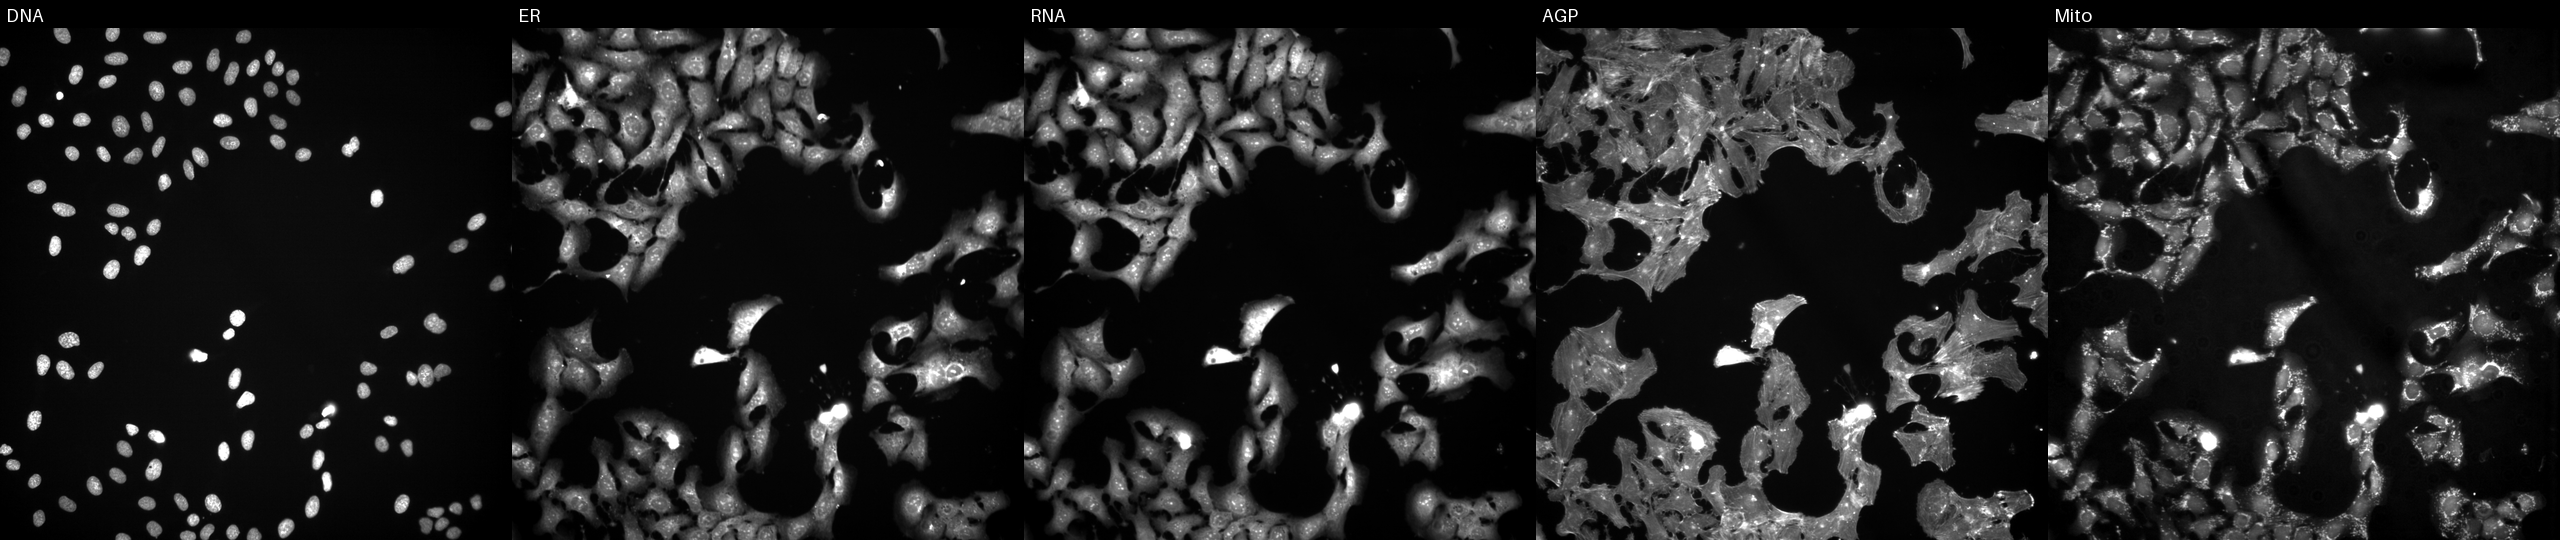
JUMP Cell Painting — TARGET2 plate. U2OS cells treated with FK-866 (positive-control compound). Panels show, left to right, DNA (nuclei); ER (endoplasmic reticulum); RNA (nucleoli and cytoplasmic RNA); AGP (actin cytoskeleton, Golgi, and plasma membrane); Mito (mitochondria).